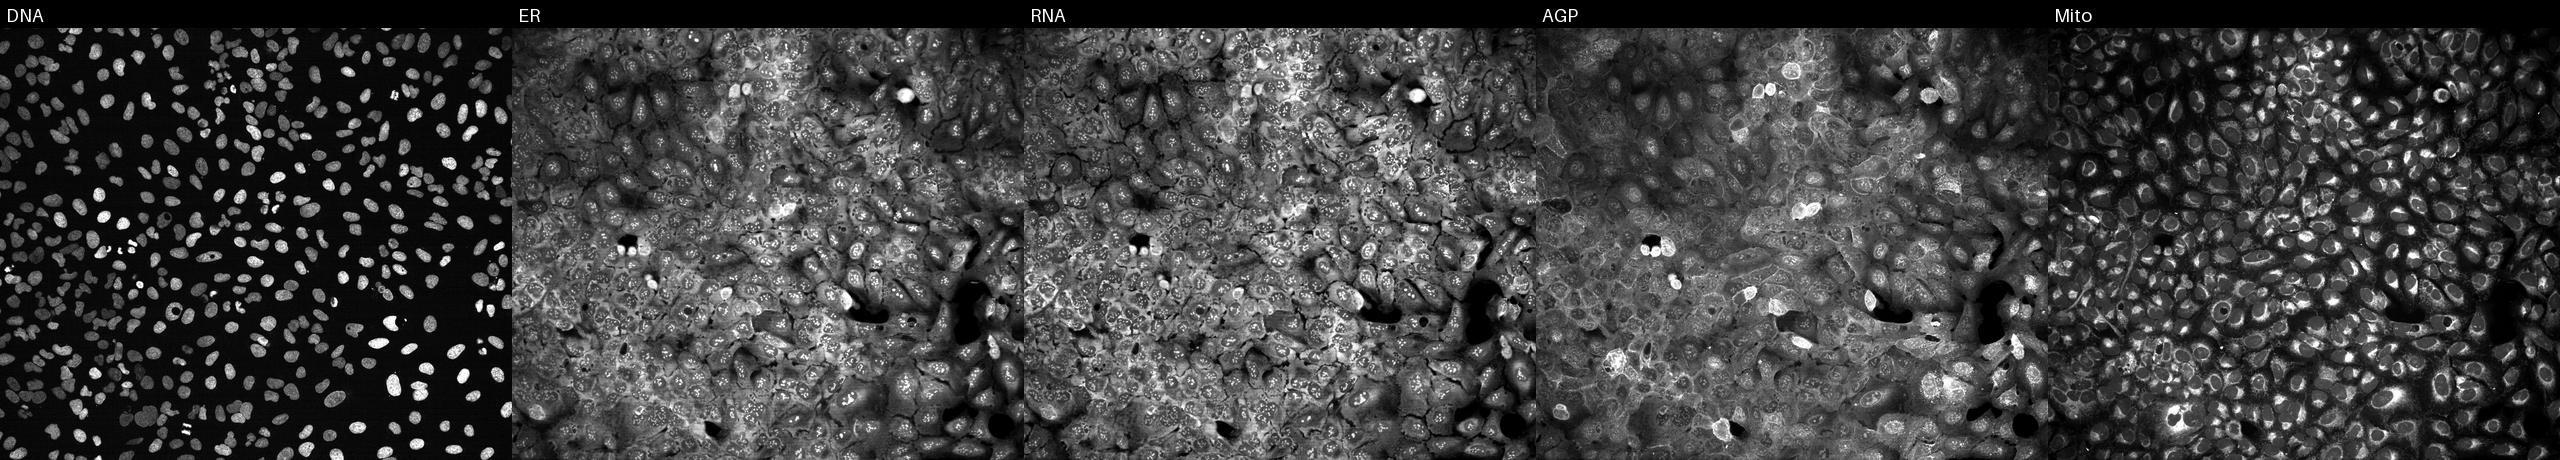
JUMP Cell Painting — CRISPR plate. U2OS cells CRISPR-edited to disrupt EPOR. From left to right: Hoechst 33342, concanavalin A, SYTO 14, phalloidin and WGA, MitoTracker. Source 13, plate CP-CC9-R4-04, well I05.